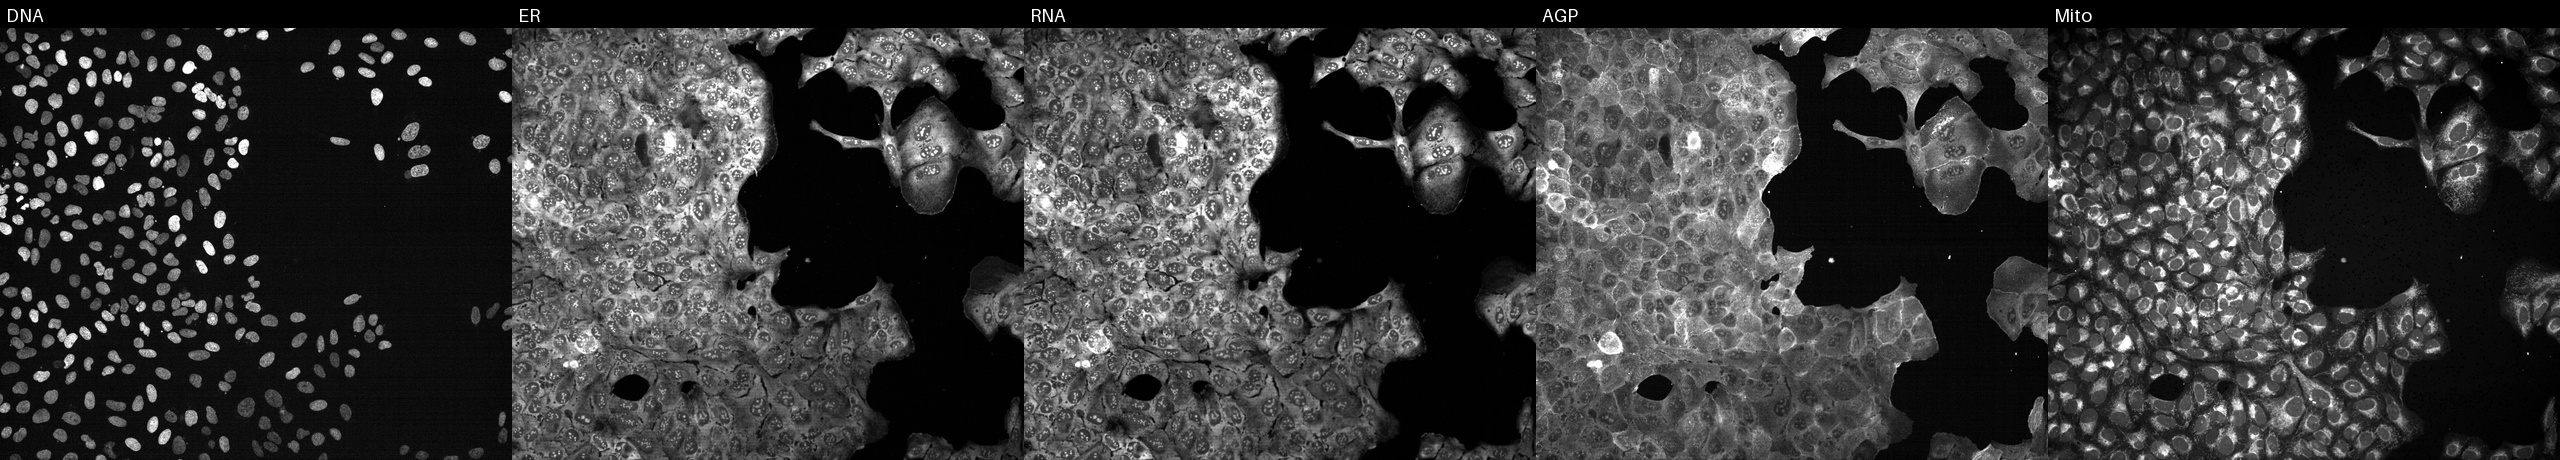
High-content fluorescence microscopy (Cell Painting). Cell line: U2OS. Perturbation: CRISPR-edited to disrupt RABGGTA (JUMP id JCP2022_805792). Channels (left→right): DNA (nuclei); ER (endoplasmic reticulum); RNA (nucleoli and cytoplasmic RNA); AGP (actin cytoskeleton, Golgi, and plasma membrane); Mito (mitochondria).